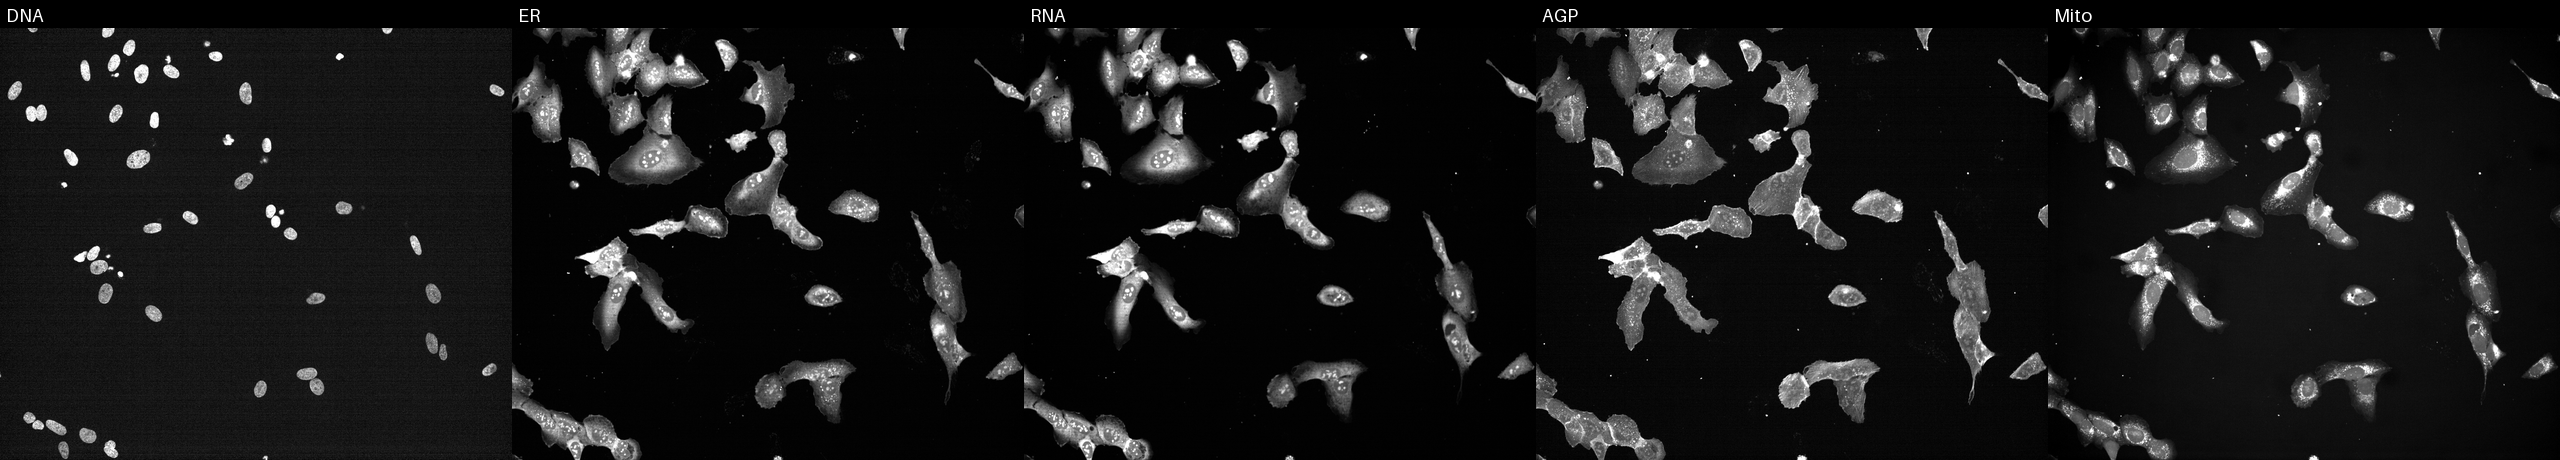
Five-channel Cell Painting image of U2OS cells treated with a small-molecule compound [SMILES: N=c1[nH]nc(Sc2ncc([N+](=O)[O-])s2)s1]. Panels show, left to right, Hoechst 33342, concanavalin A, SYTO 14, phalloidin and WGA, MitoTracker.